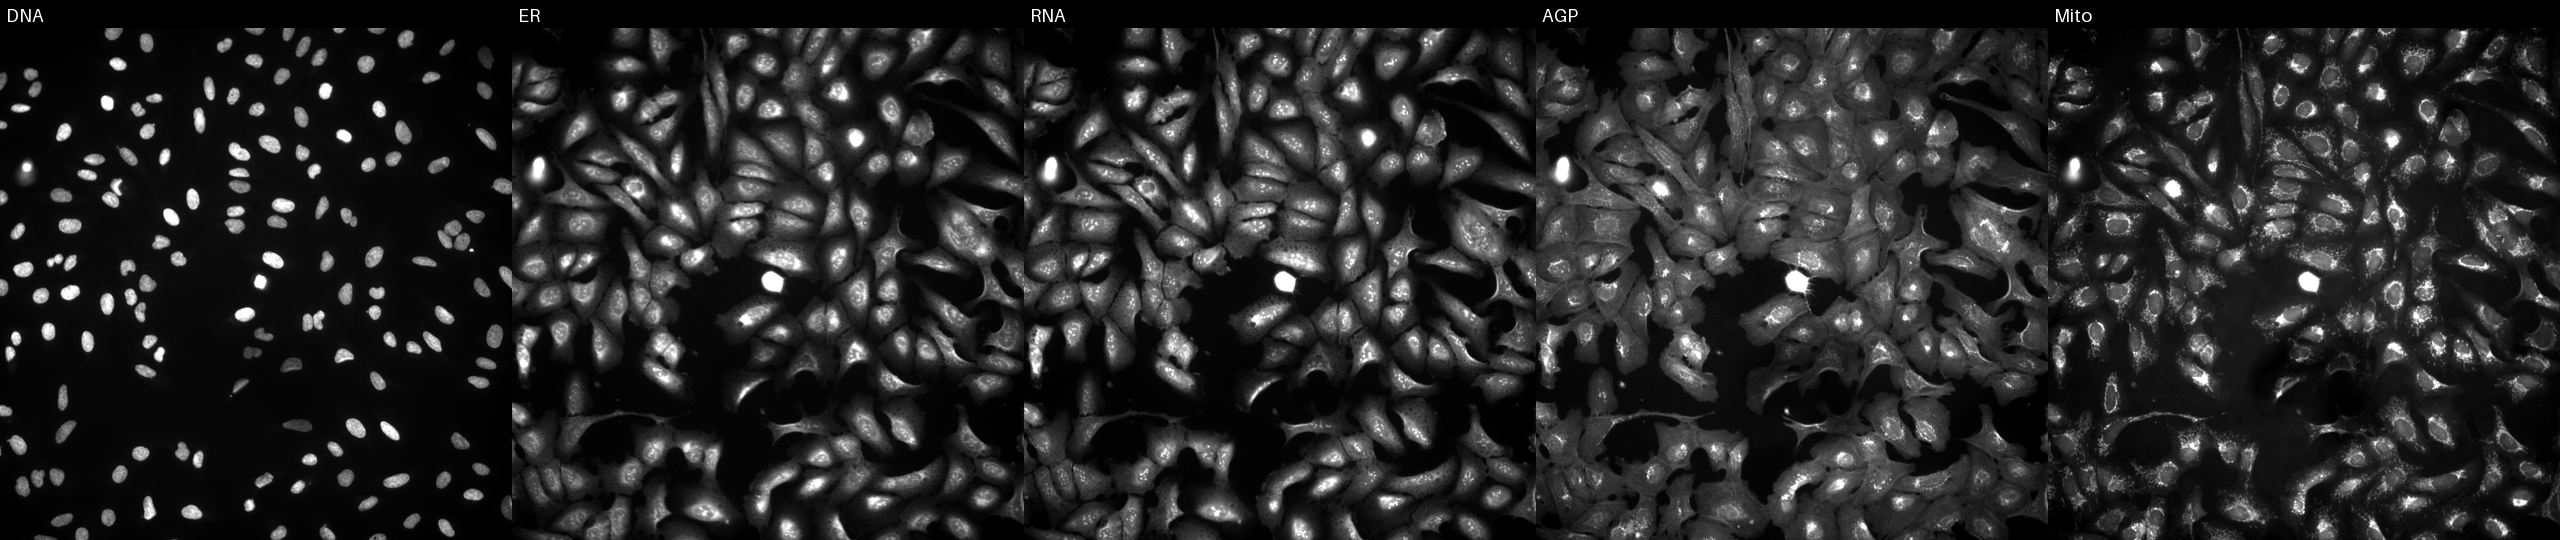
Panels show, left to right, Hoechst 33342, concanavalin A, SYTO 14, phalloidin and WGA, MitoTracker. U2OS osteosarcoma cells expressing LacZ (ORF negative control). Cell Painting assay, JUMP-CP dataset. Source 4, plate BR00124790, well B03.